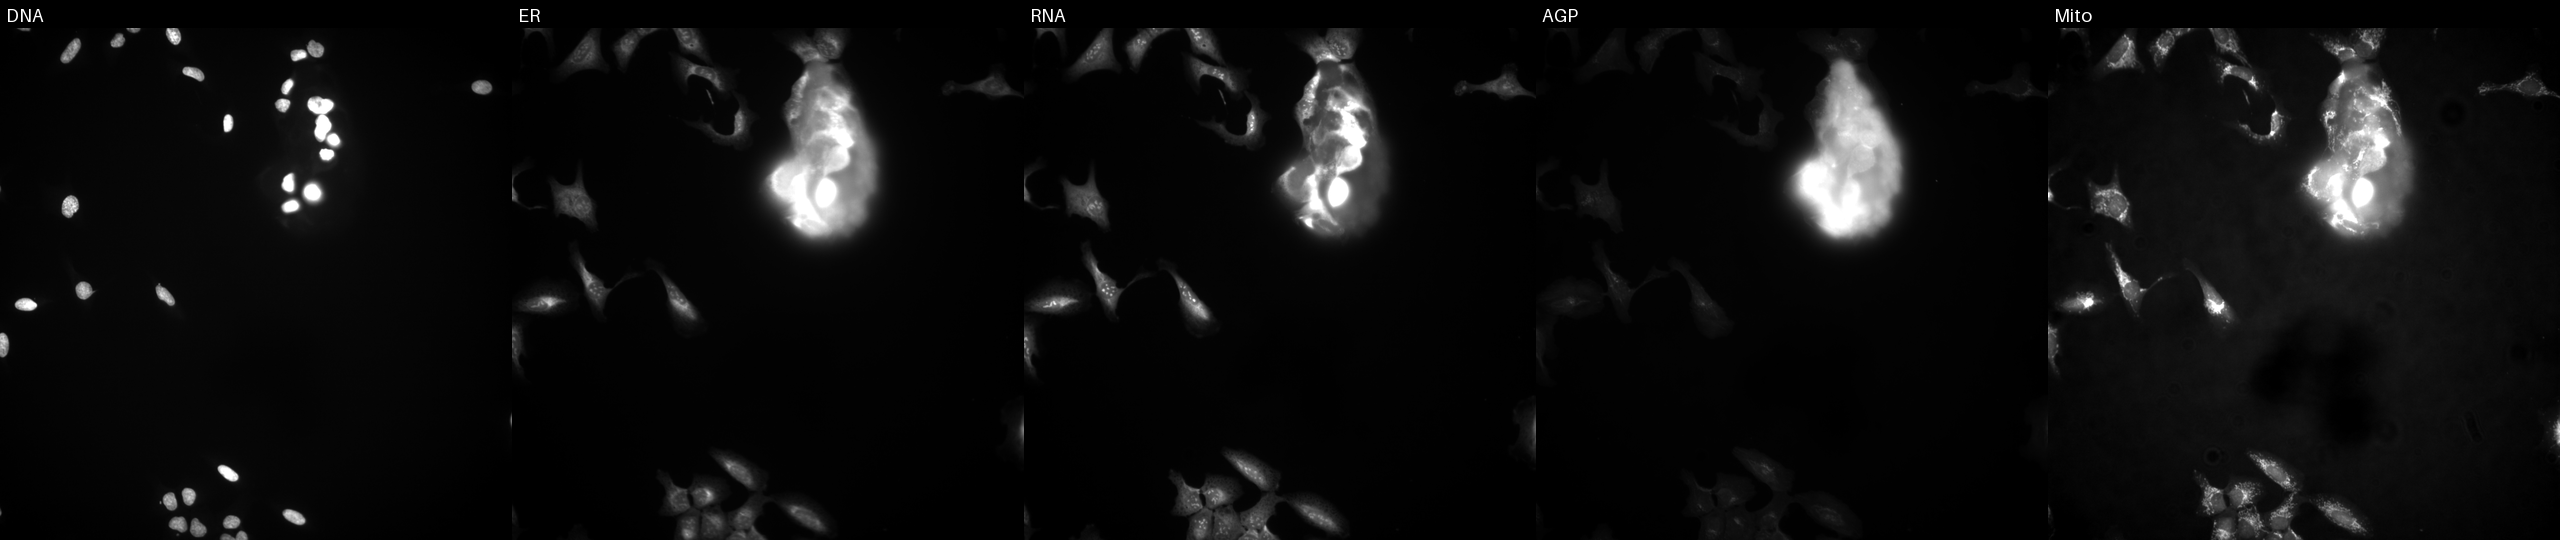
From left to right: Hoechst 33342, concanavalin A, SYTO 14, phalloidin and WGA, MitoTracker. U2OS osteosarcoma cells expressing eGFP (ORF positive control). Cell Painting assay, JUMP-CP dataset.